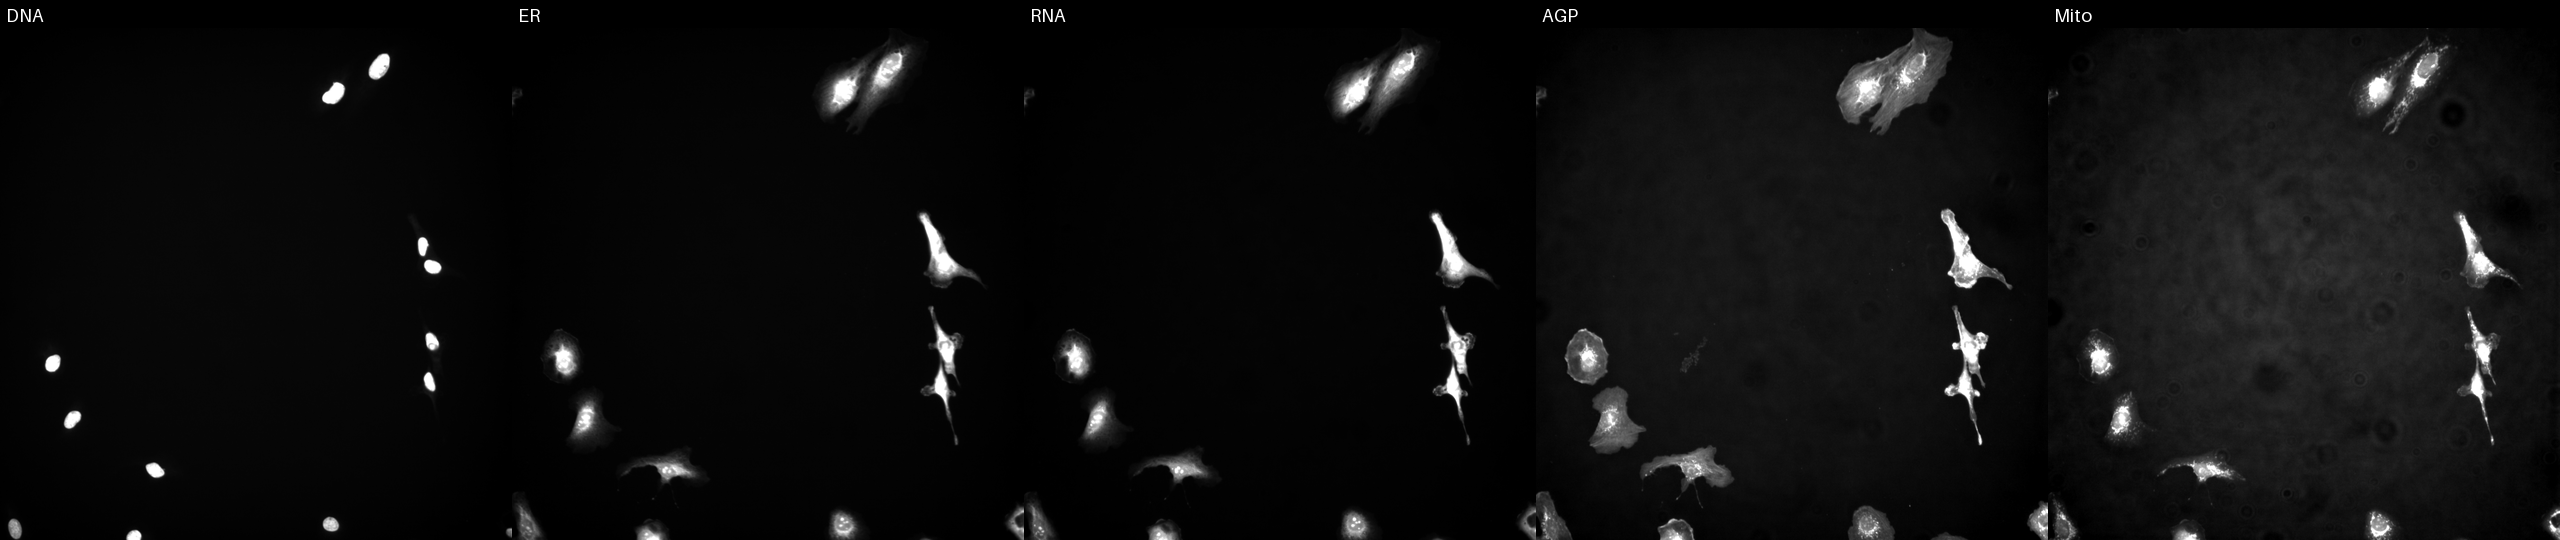
U2OS cells, Cell Painting assay, with AXL overexpressed (ORF). Panels show, left to right, Hoechst 33342, concanavalin A, SYTO 14, phalloidin and WGA, MitoTracker. Each panel is percentile-stretched 16-bit fluorescence. Source 4, plate BR00123945, well N09.